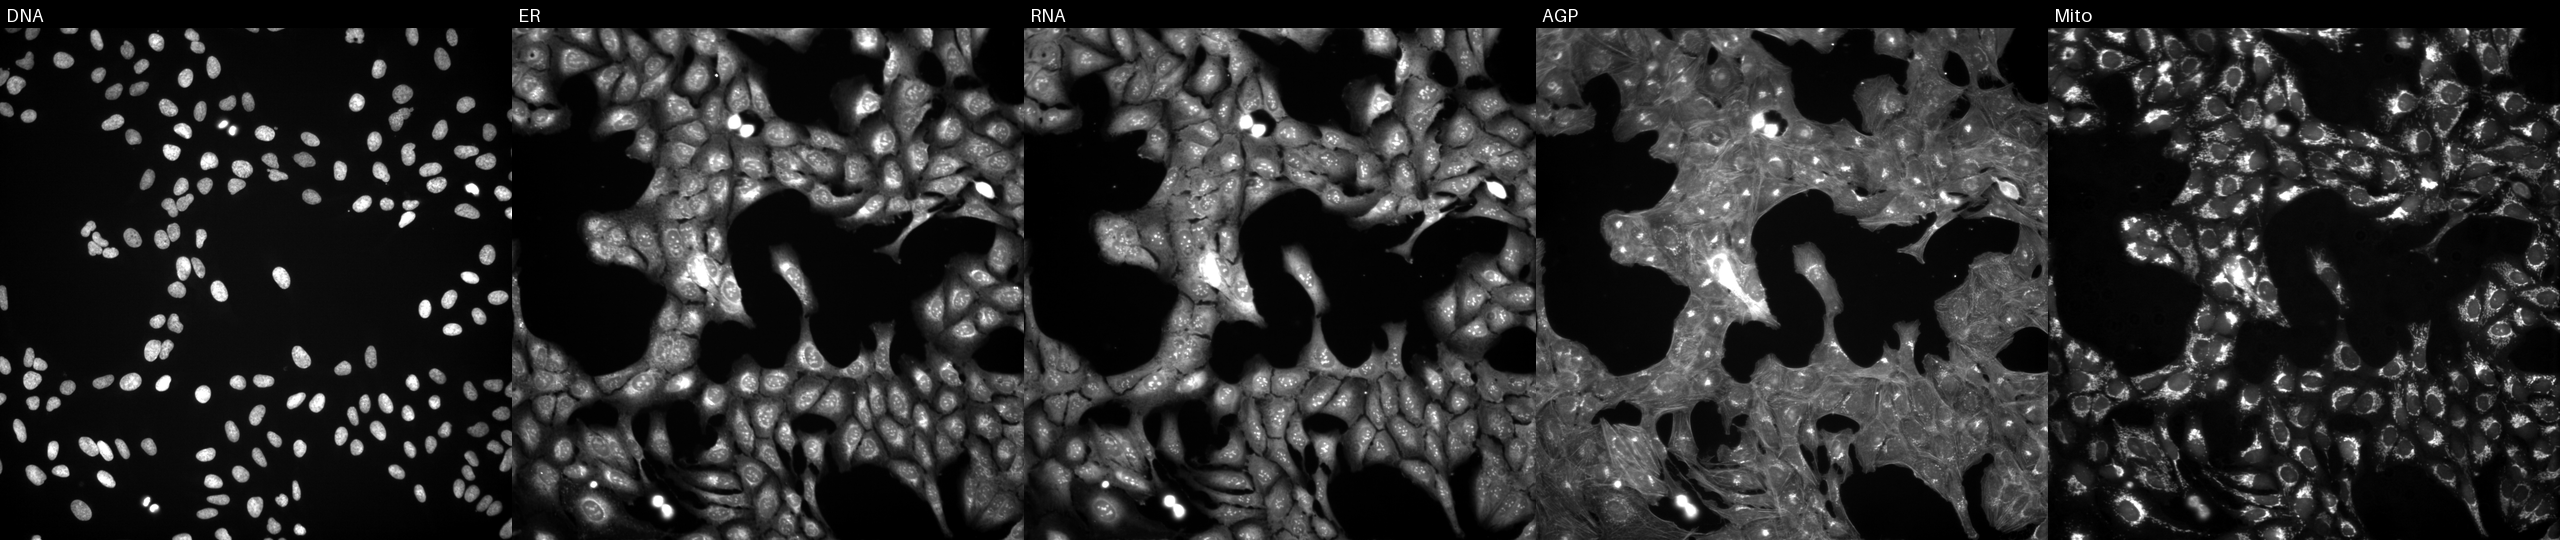
From left to right: Hoechst 33342, concanavalin A, SYTO 14, phalloidin and WGA, MitoTracker. U2OS osteosarcoma cells perturbed with a small-molecule compound (JUMP id JCP2022_030974). Cell Painting assay, JUMP-CP dataset.